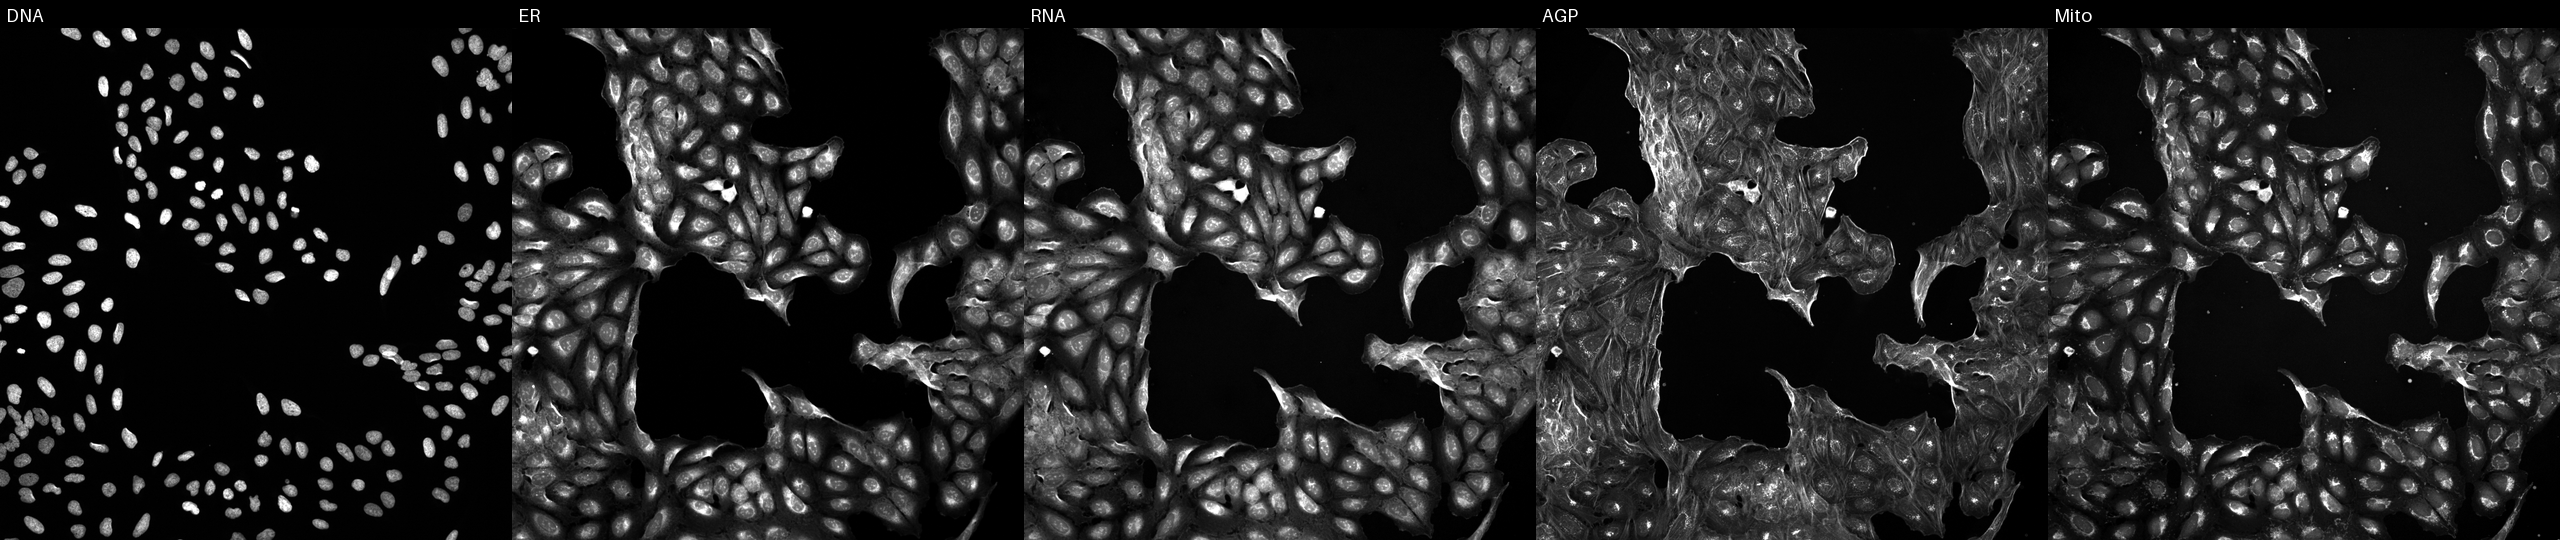
High-content fluorescence microscopy (Cell Painting). Cell line: U2OS. Perturbation: perturbed with a small-molecule compound [SMILES: O=Nc1c(O)[nH]c2c(Cl)c(Cl)ccc12] (JUMP id JCP2022_079617). The five panels, left to right, show DNA (nuclei); ER (endoplasmic reticulum); RNA (nucleoli and cytoplasmic RNA); AGP (actin cytoskeleton, Golgi, and plasma membrane); Mito (mitochondria).